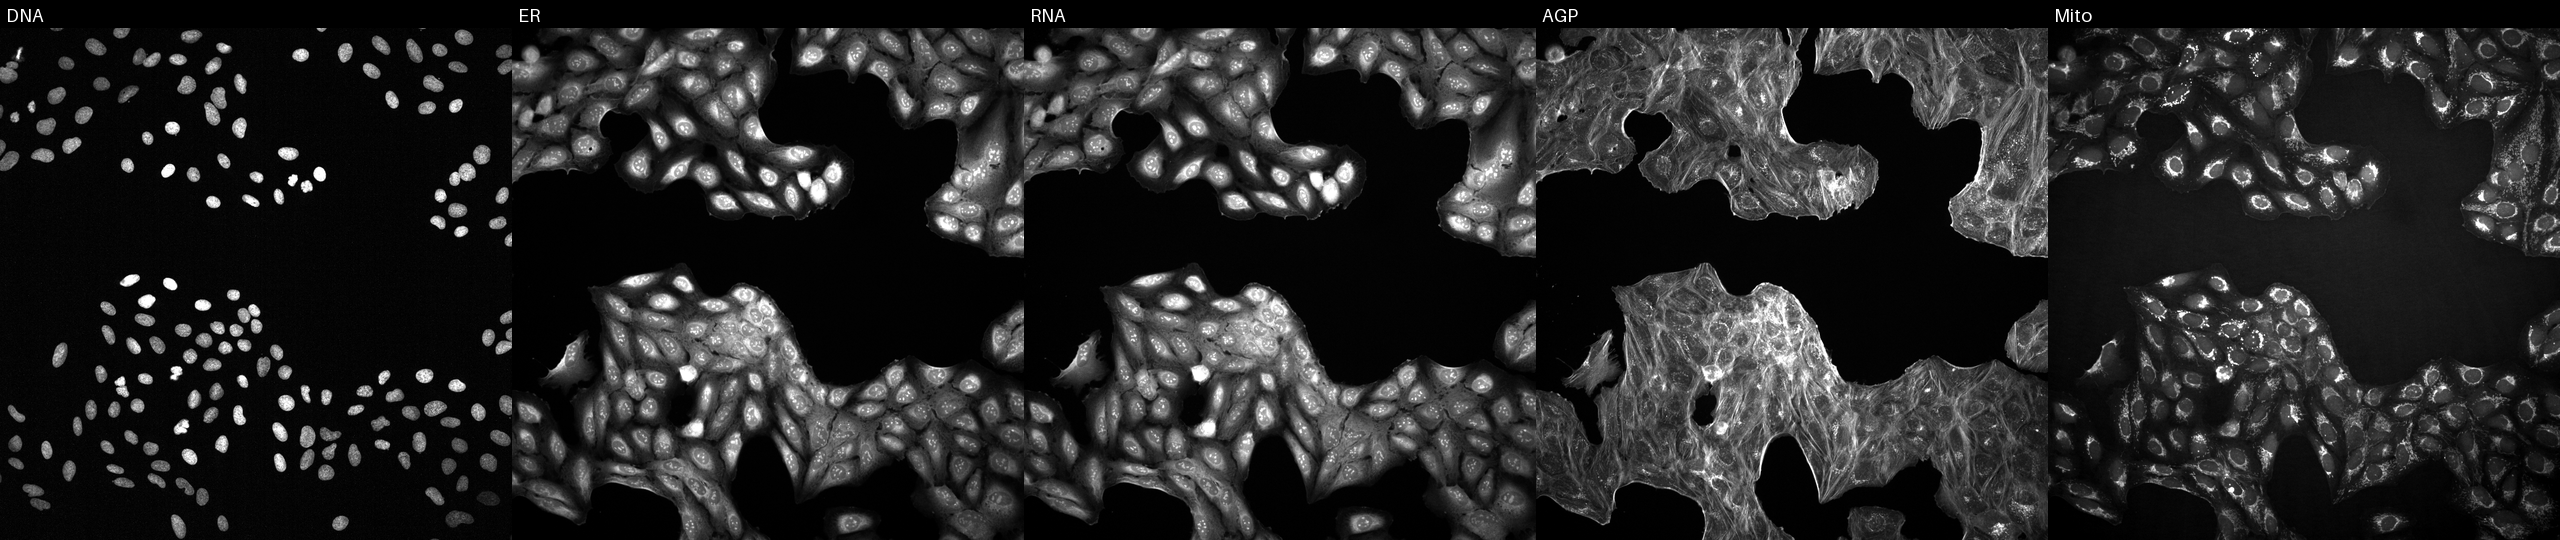
Five-channel Cell Painting image of U2OS cells with an unidentified perturbation (not annotated in JUMP metadata). Panels show, left to right, DNA, ER, RNA, AGP, and Mito.